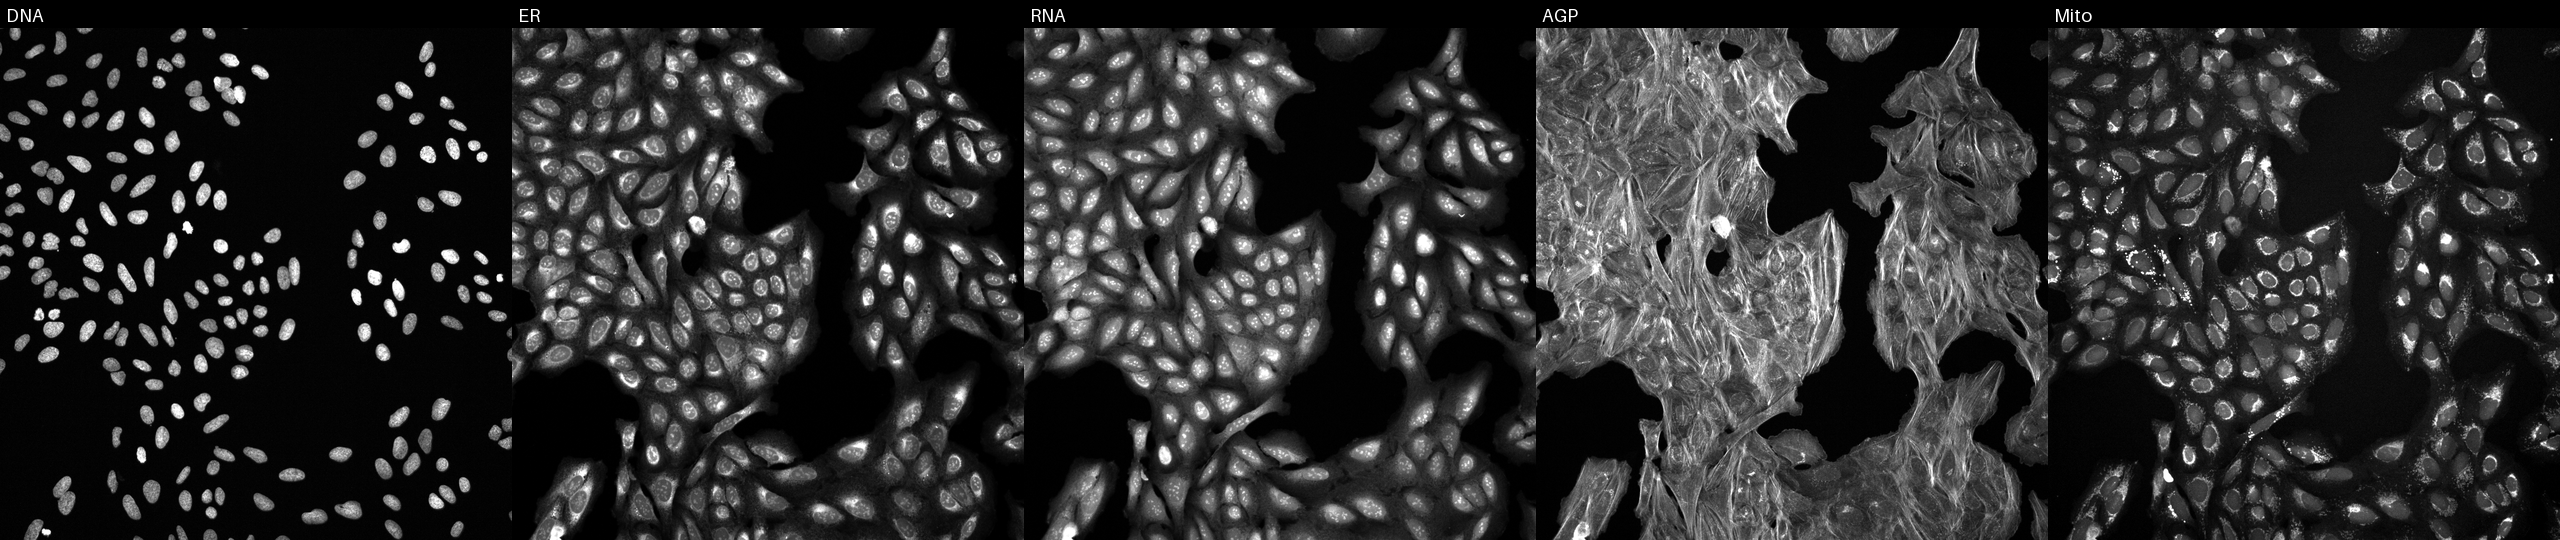
Five-channel Cell Painting image of U2OS cells treated with a small-molecule compound (InChIKey DDNJHDBXTCFZQT-UHFFFAOYSA-N) [SMILES: CCCCNCc1cccc(OC)c1OCC(=O)NC(C)(C)C]. From left to right: Hoechst 33342, concanavalin A, SYTO 14, phalloidin and WGA, MitoTracker.